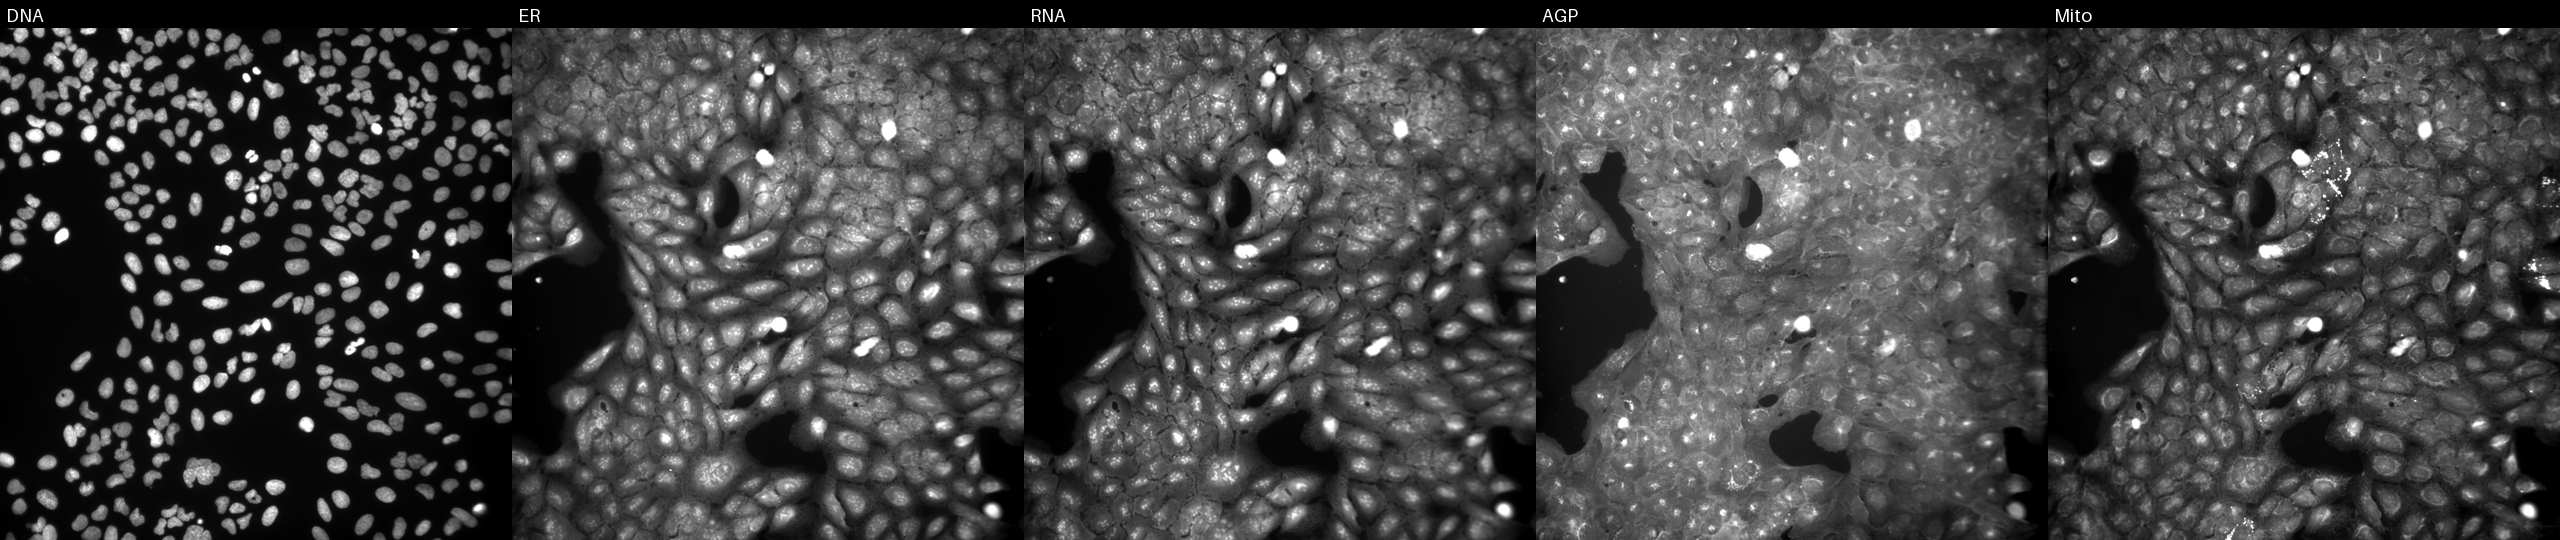
Five-channel Cell Painting image of U2OS cells exposed to a small-molecule compound (InChIKey GEFUEZFPBVDOQE-UHFFFAOYSA-N) (JUMP id JCP2022_024900). From left to right: Hoechst 33342, concanavalin A, SYTO 14, phalloidin and WGA, MitoTracker.